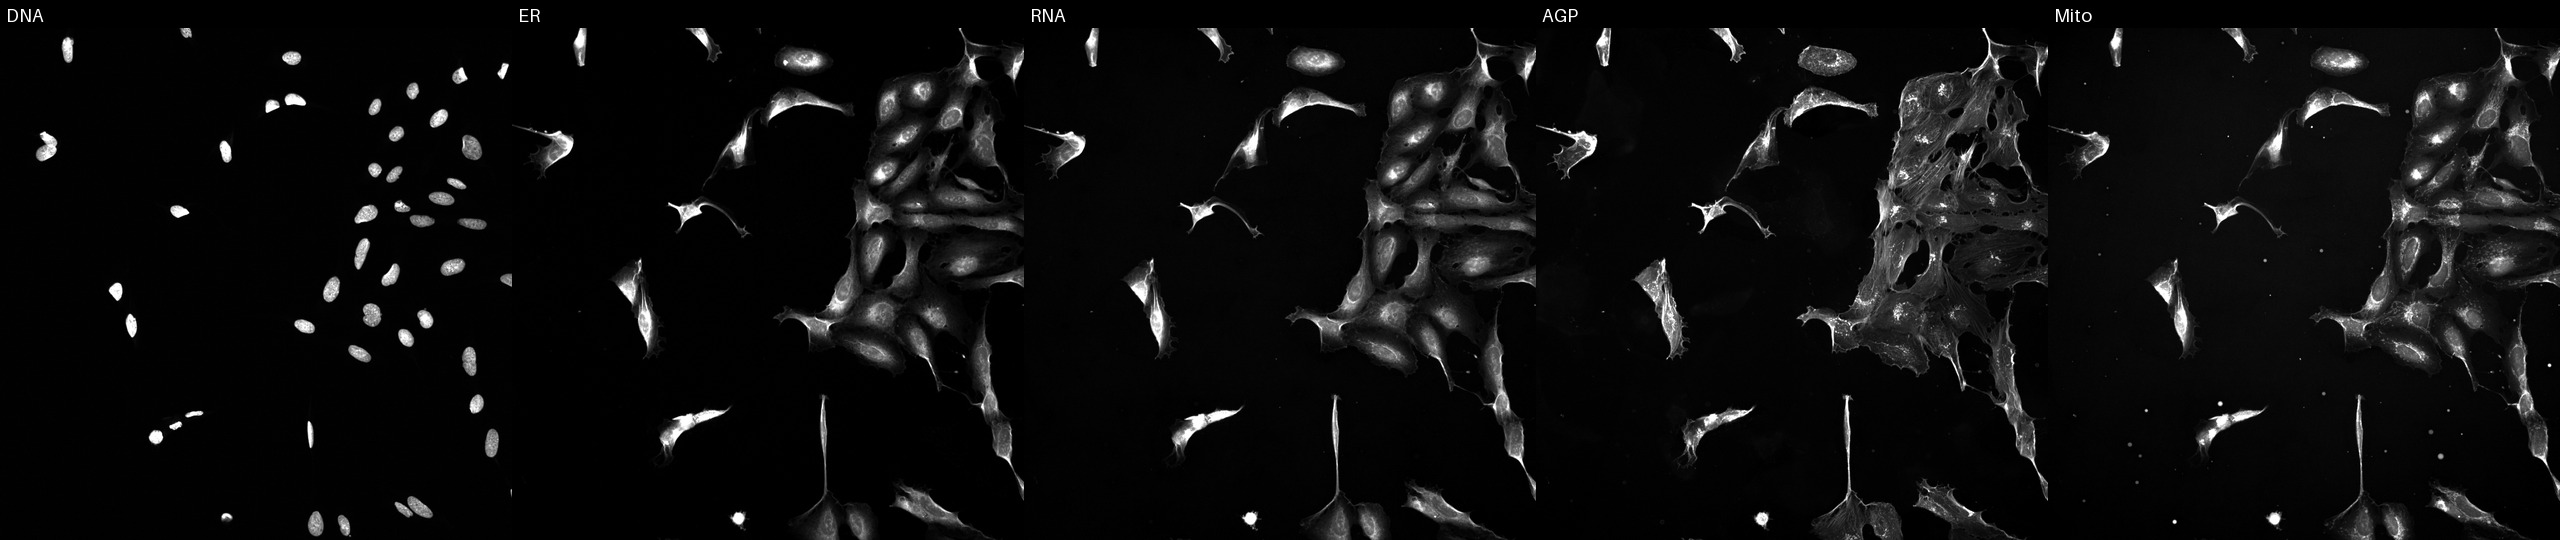
JUMP Cell Painting — TARGET2 plate. U2OS cells exposed to a small-molecule compound (InChIKey AYCPARAPKDAOEN-UHFFFAOYSA-N) [SMILES: Cc1nc(=Nc2[nH]nc3c2CN(C(=O)NC(CN(C)C)c2ccccc2)C3(C)C)c2sccc2[nH]1] (JUMP id JCP2022_004587). From left to right: DNA, ER, RNA, AGP, and Mito. Source 5, plate ACPJUM051, well H08.